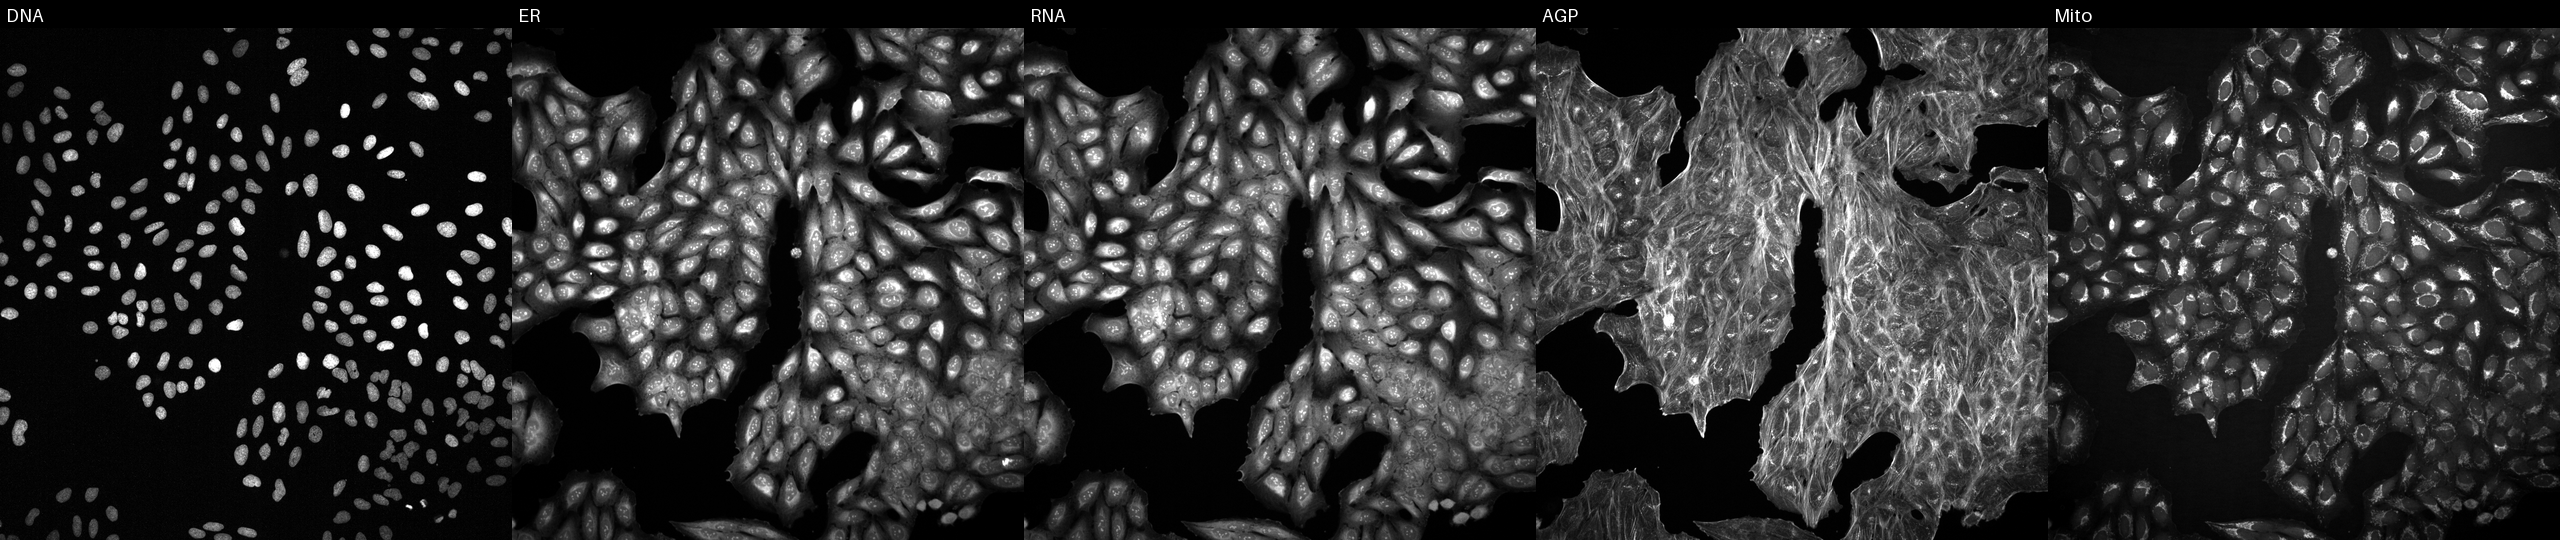
This image strip shows the five Cell Painting channels for a single field of U2OS cells treated with a small-molecule compound [SMILES: O=c1oc(-c2ccc(F)cc2)nc2ccccc12]. Panels show, left to right, DNA (nuclei); ER (endoplasmic reticulum); RNA (nucleoli and cytoplasmic RNA); AGP (actin cytoskeleton, Golgi, and plasma membrane); Mito (mitochondria).